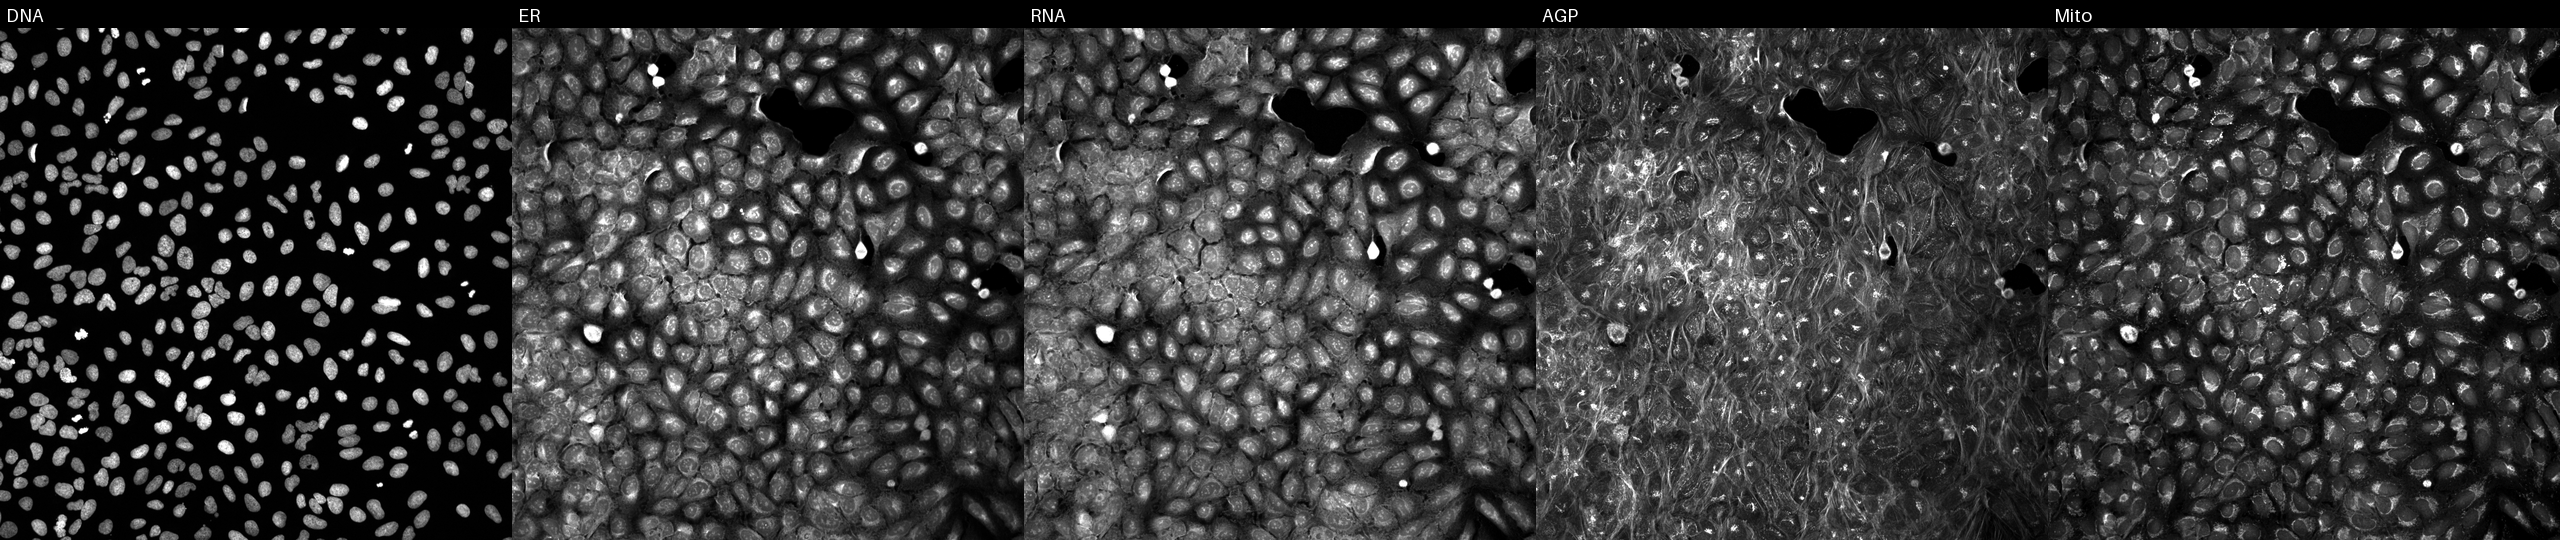
This image strip shows the five Cell Painting channels for a single field of U2OS cells perturbed with a small-molecule compound (InChIKey FYIBXBFDXNPBSF-UHFFFAOYSA-N). The five panels, left to right, show DNA, ER, RNA, AGP, and Mito.